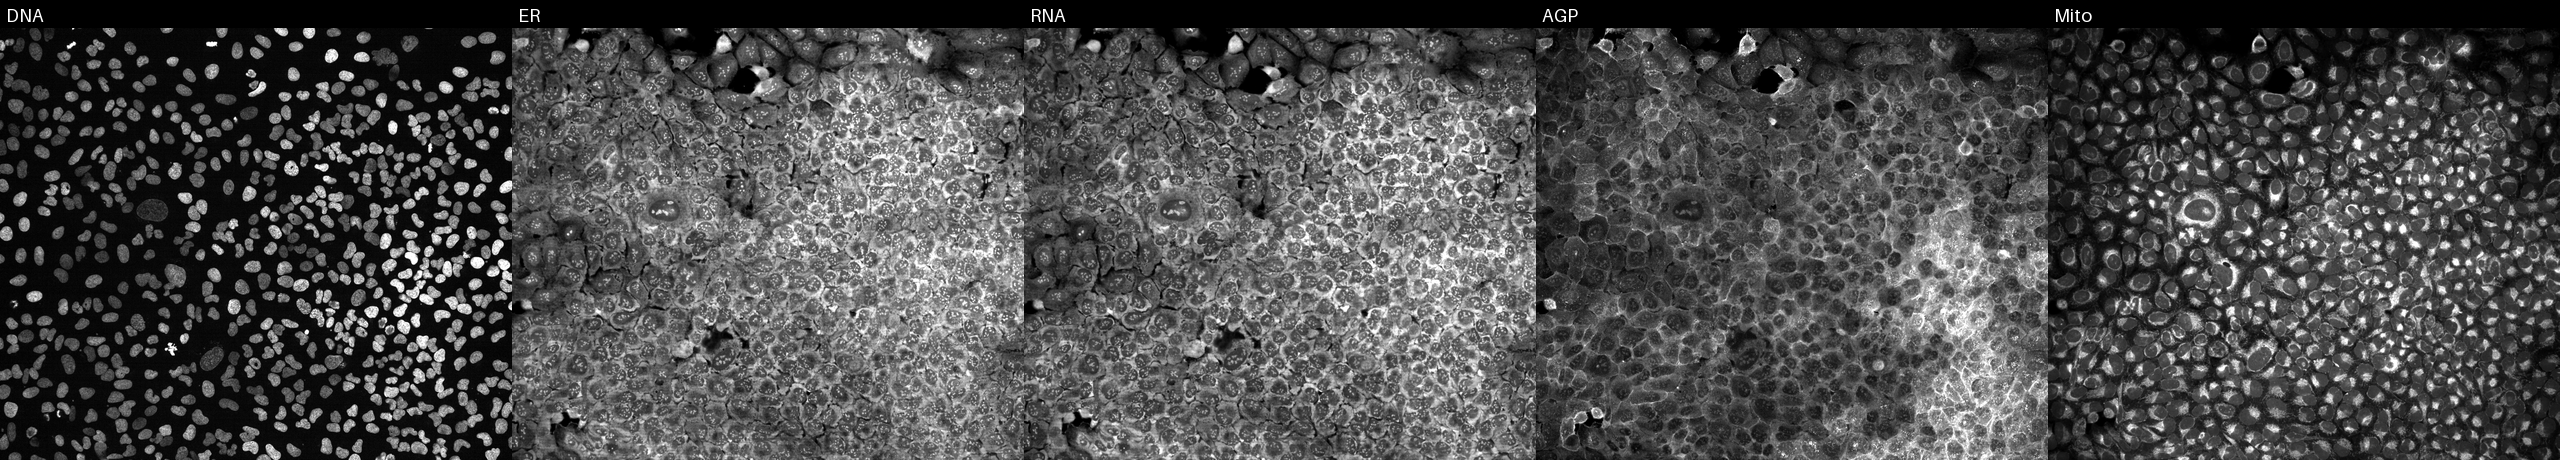
U2OS cells, Cell Painting assay, following CRISPR knockout of JARID2 (JUMP id JCP2022_803523). Panels show, left to right, DNA (nuclei); ER (endoplasmic reticulum); RNA (nucleoli and cytoplasmic RNA); AGP (actin cytoskeleton, Golgi, and plasma membrane); Mito (mitochondria). Each panel is percentile-stretched 16-bit fluorescence. Source 13, plate CP-CC9-R6-19, well D14.